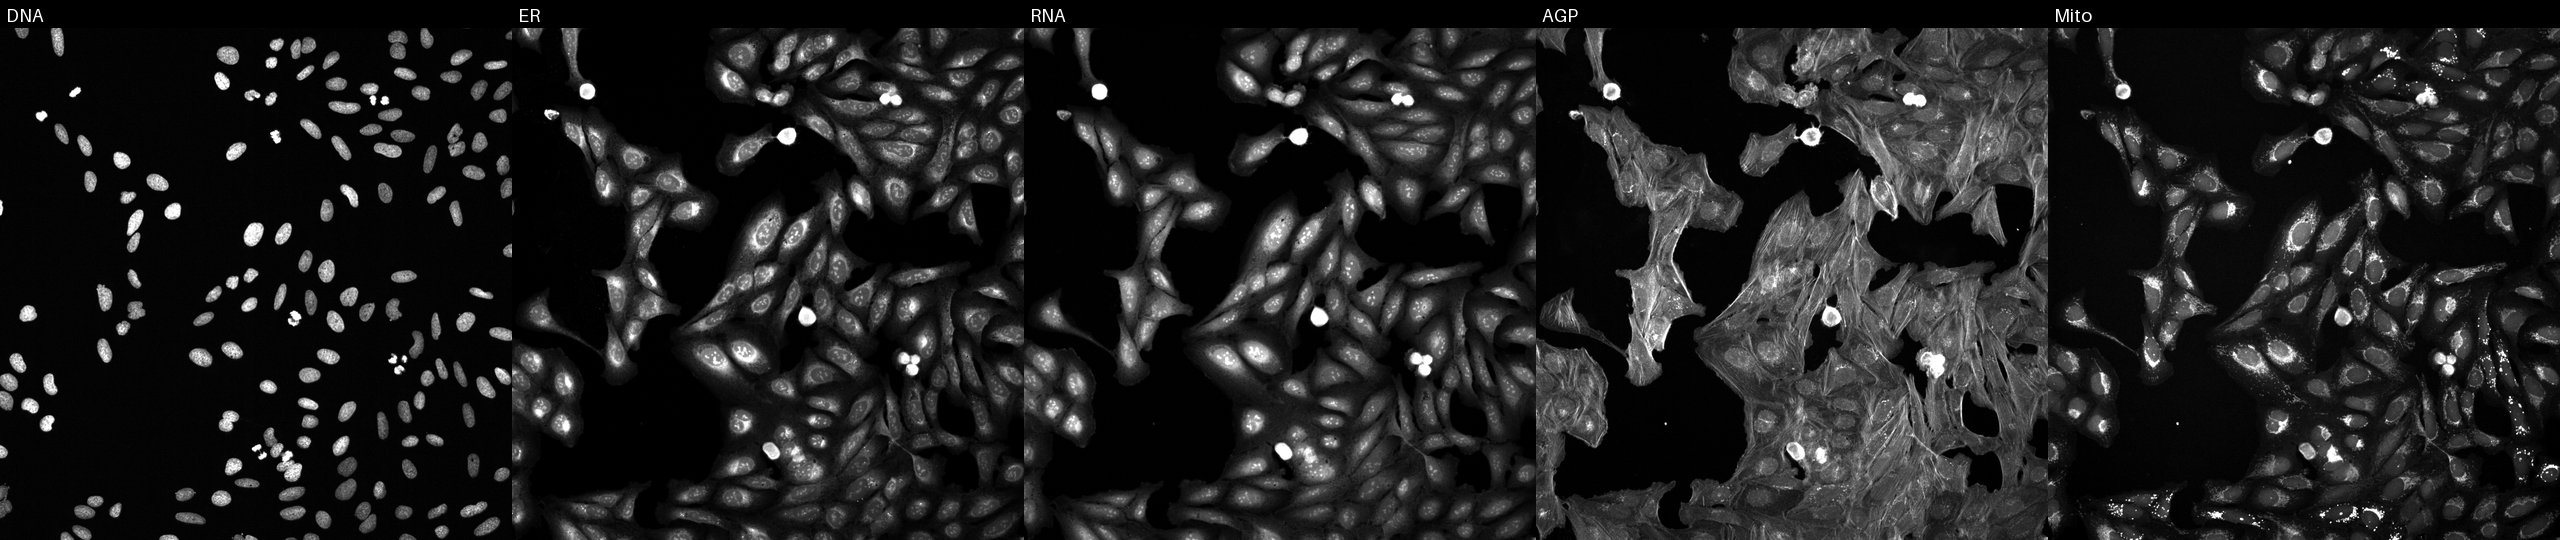
JUMP Cell Painting — TARGET2 plate. U2OS cells treated with a small-molecule compound (JUMP id JCP2022_043547). The five panels, left to right, show DNA, ER, RNA, AGP, and Mito.